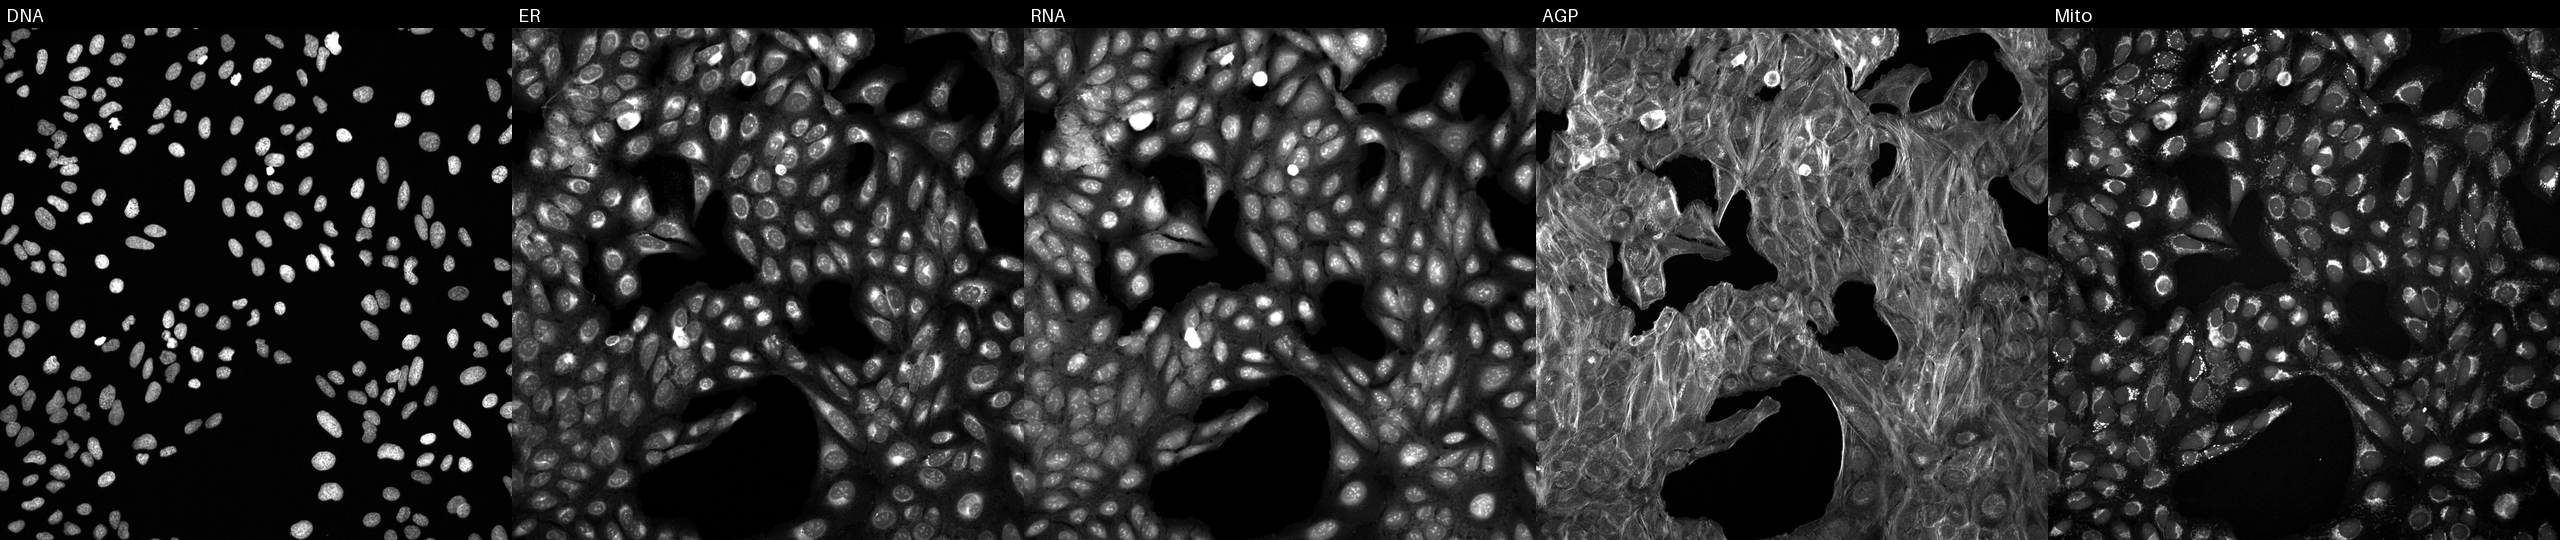
Five-channel Cell Painting image of U2OS cells treated with a small-molecule compound (InChIKey VJDYILAKVKMJNO-UHFFFAOYSA-N) [SMILES: Cc1ccc(-c2cc(C(=O)N3CCc4ccccc4C3)nn2C2CCS(=O)(=O)C2)cc1] (JUMP id JCP2022_094301). Channels (left→right): DNA (nuclei); ER (endoplasmic reticulum); RNA (nucleoli and cytoplasmic RNA); AGP (actin cytoskeleton, Golgi, and plasma membrane); Mito (mitochondria). Source 6, plate 110000293082, well L18.